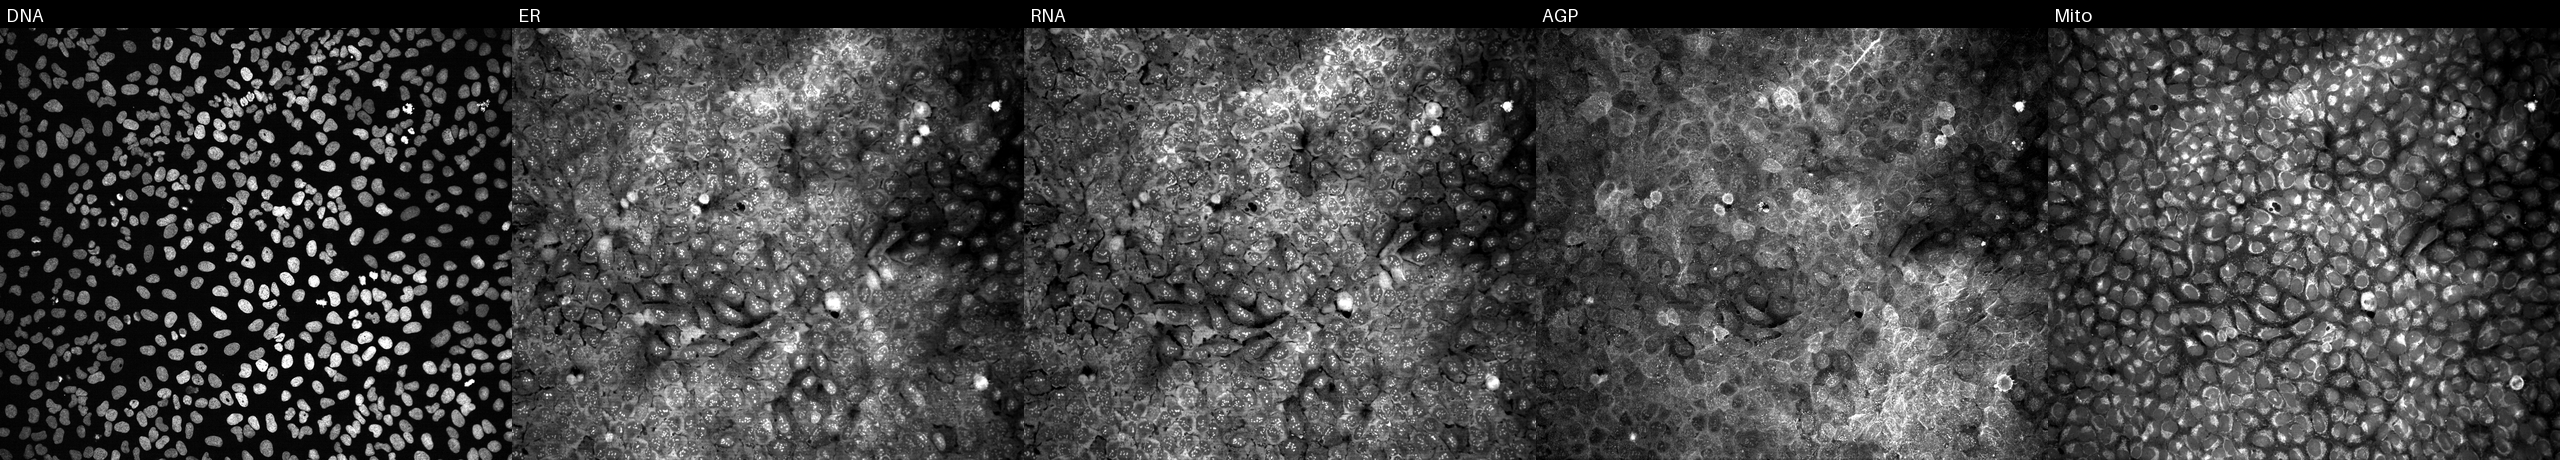
This image strip shows the five Cell Painting channels for a single field of U2OS cells treated with DMSO vehicle only (negative control) (JUMP id JCP2022_033924). Panels show, left to right, DNA, ER, RNA, AGP, and Mito. Source 13, plate CP-CC9-R5-01, well L02.